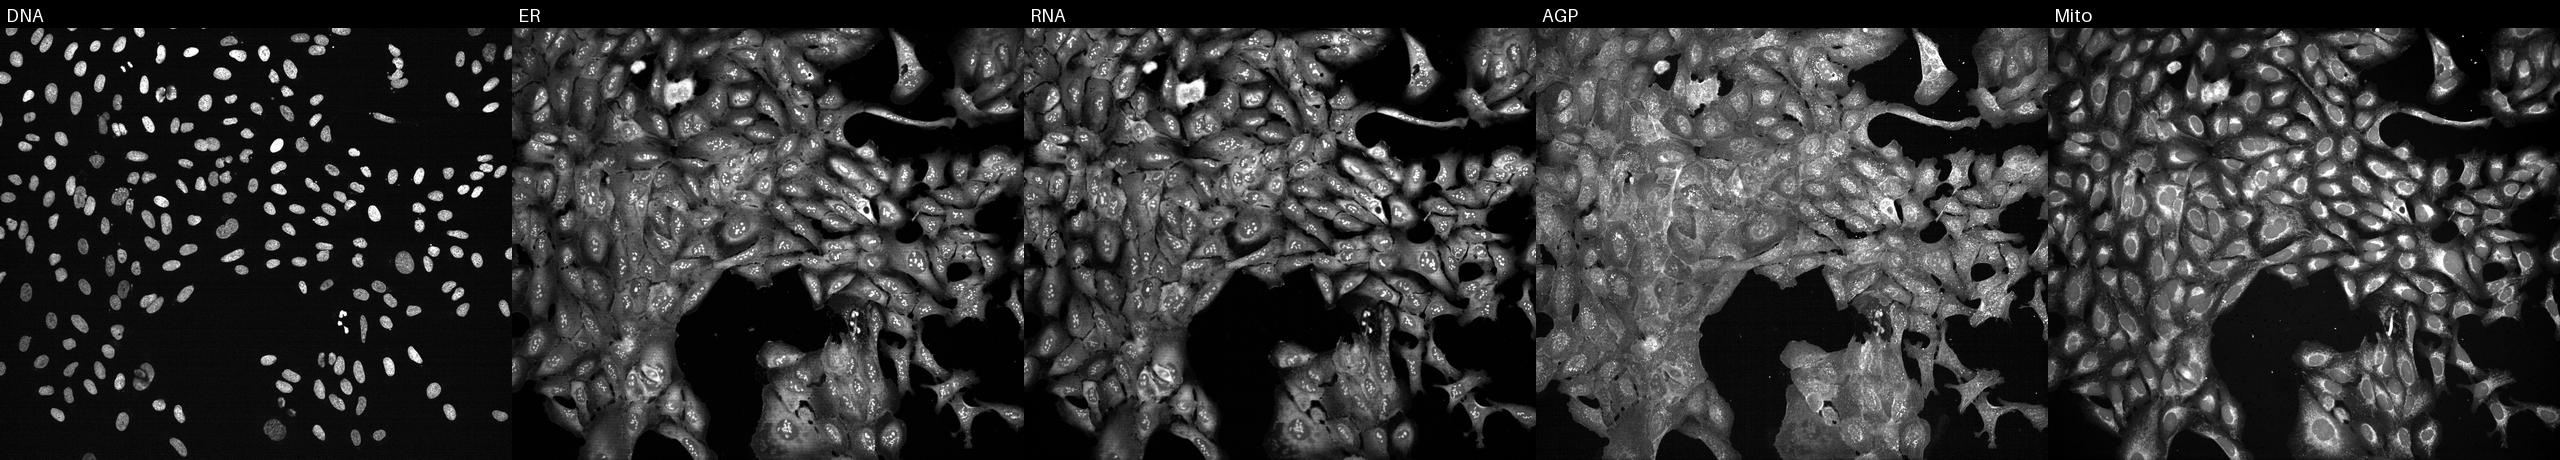
High-content fluorescence microscopy (Cell Painting). Cell line: U2OS. Perturbation: with TRMT61A knocked out by CRISPR. From left to right: DNA (nuclei); ER (endoplasmic reticulum); RNA (nucleoli and cytoplasmic RNA); AGP (actin cytoskeleton, Golgi, and plasma membrane); Mito (mitochondria). Source 13, plate CP-CC9-R5-01, well O07.